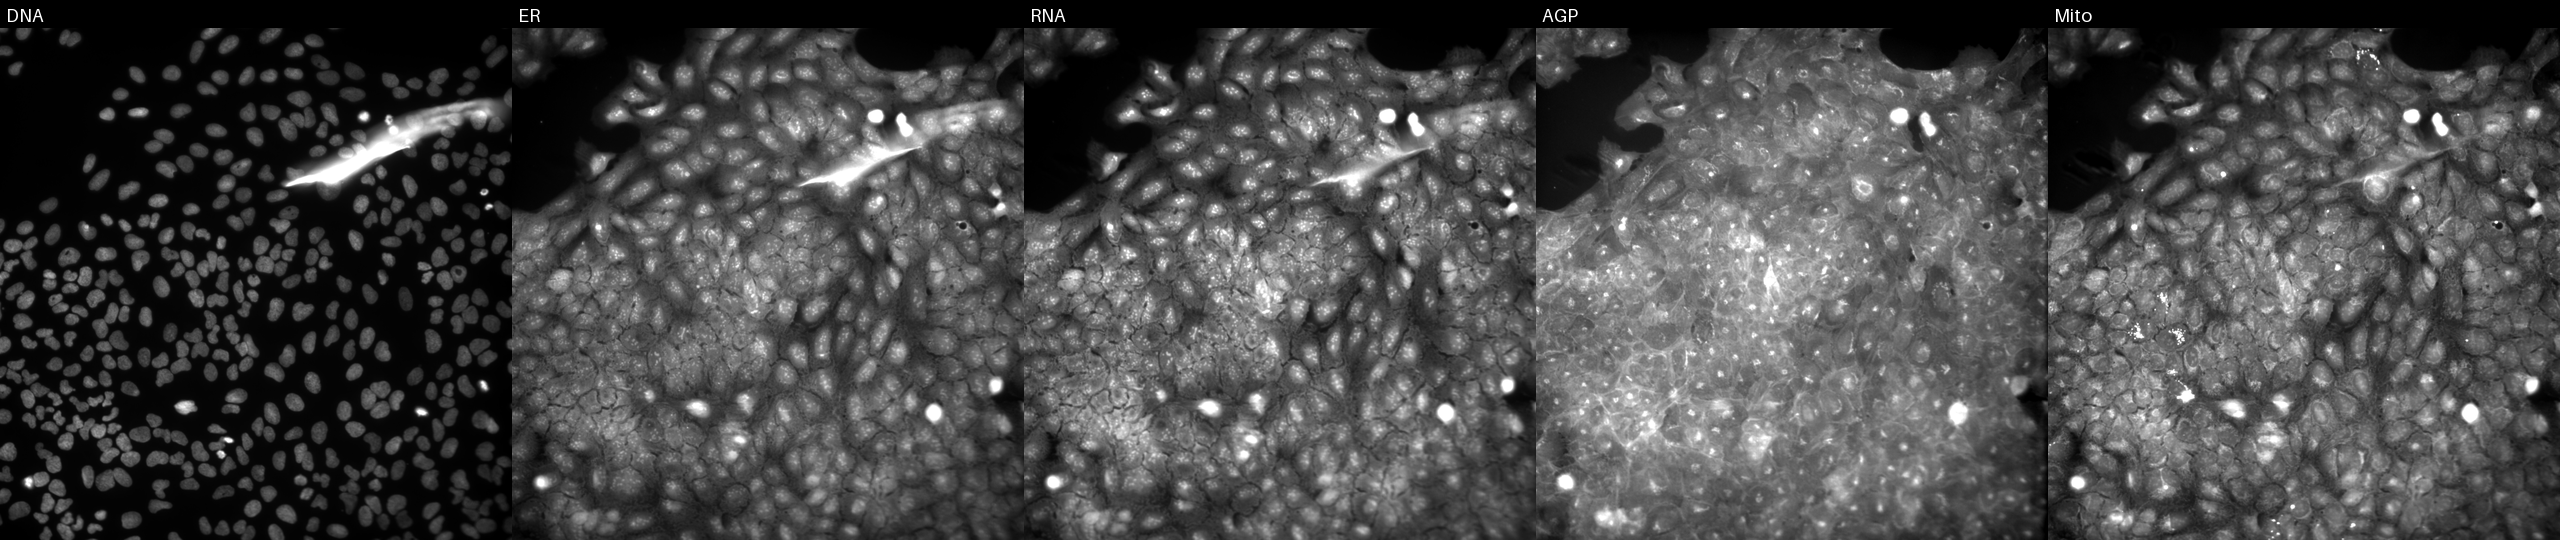
JUMP Cell Painting — COMPOUND plate. U2OS cells perturbed with a small-molecule compound (InChIKey DTPLBMZQZYRCFA-UHFFFAOYSA-N) (JUMP id JCP2022_018139). From left to right: DNA, ER, RNA, AGP, and Mito.